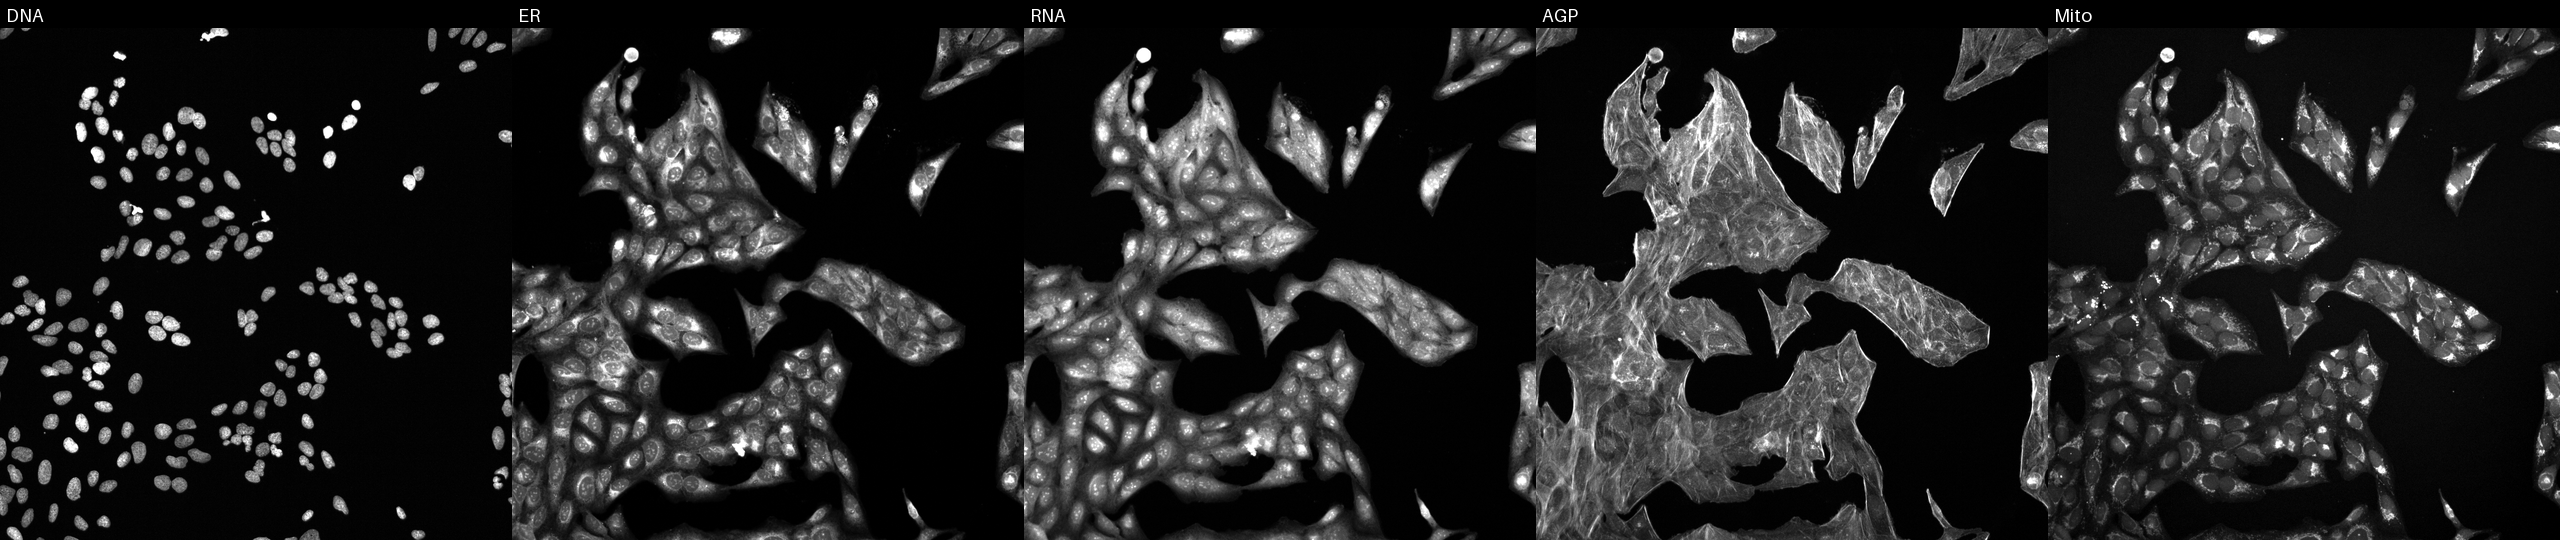
This image strip shows the five Cell Painting channels for a single field of U2OS cells treated with a small-molecule compound. From left to right: DNA (nuclei); ER (endoplasmic reticulum); RNA (nucleoli and cytoplasmic RNA); AGP (actin cytoskeleton, Golgi, and plasma membrane); Mito (mitochondria). Source 6, plate 110000293093, well N02.